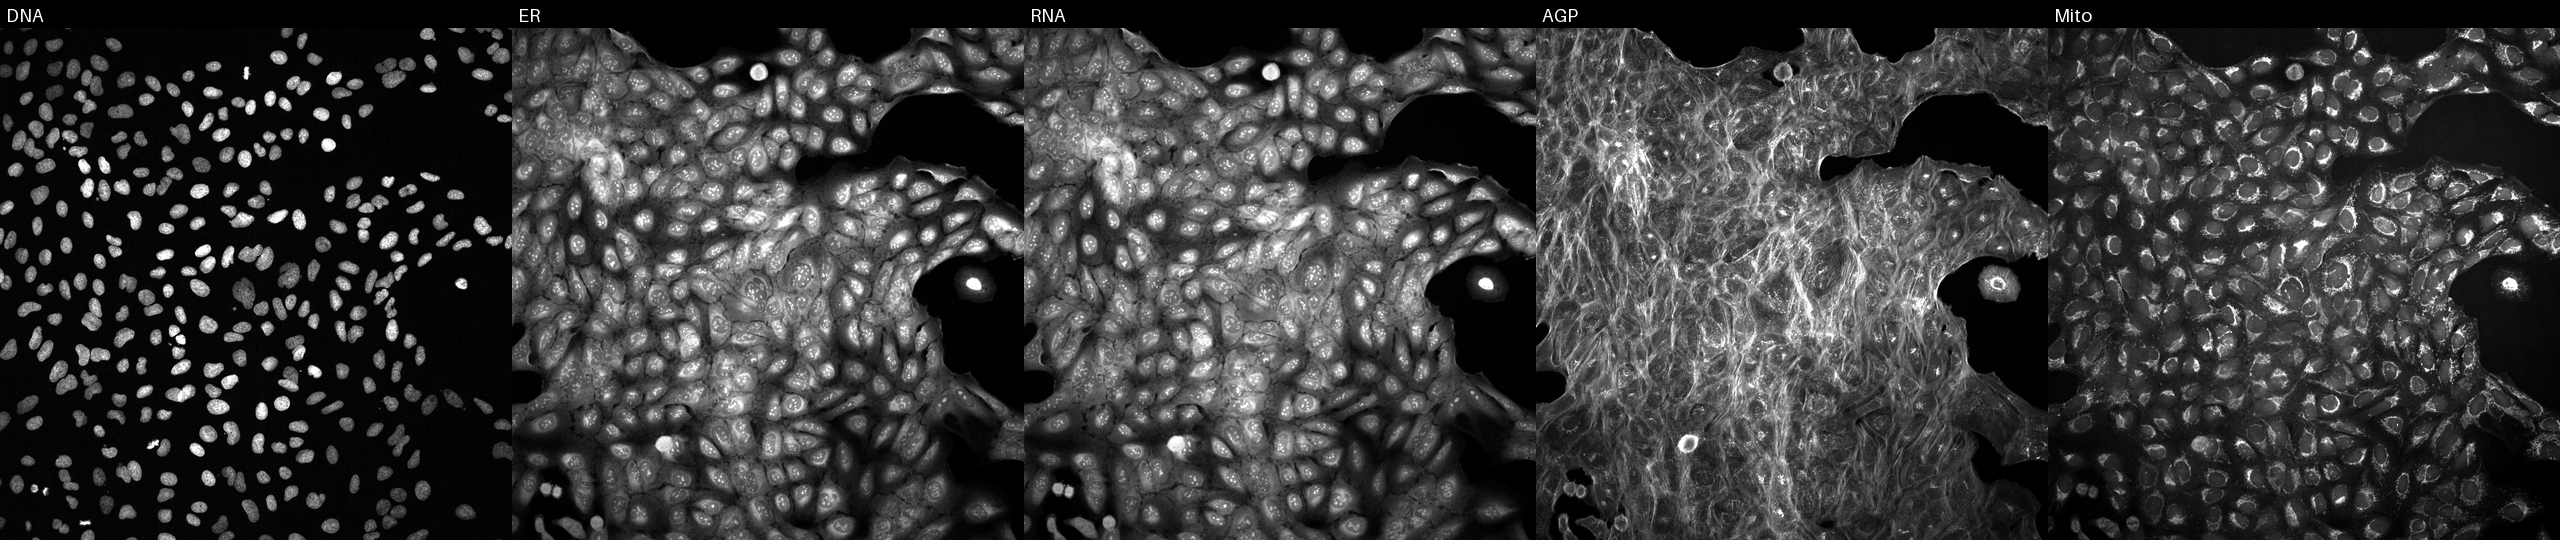
Channels (left→right): DNA (nuclei); ER (endoplasmic reticulum); RNA (nucleoli and cytoplasmic RNA); AGP (actin cytoskeleton, Golgi, and plasma membrane); Mito (mitochondria). U2OS osteosarcoma cells with an unidentified perturbation (not annotated in JUMP metadata). Cell Painting assay, JUMP-CP dataset. Source 2, plate 1053601756, well D04.